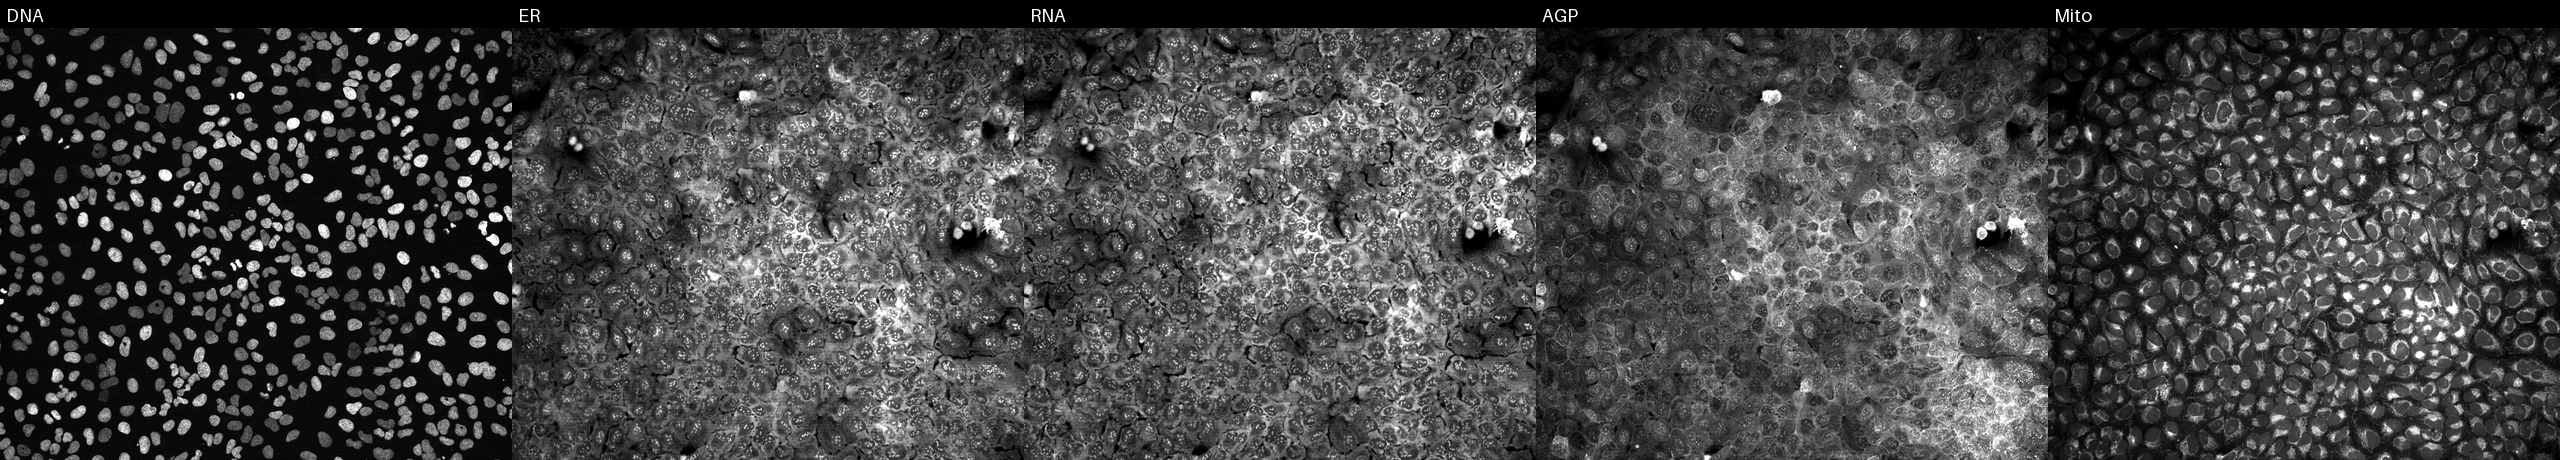
JUMP Cell Painting — CRISPR plate. U2OS cells following CRISPR knockout of FTSJ1 (JUMP id JCP2022_802501). Panels show, left to right, DNA, ER, RNA, AGP, and Mito.